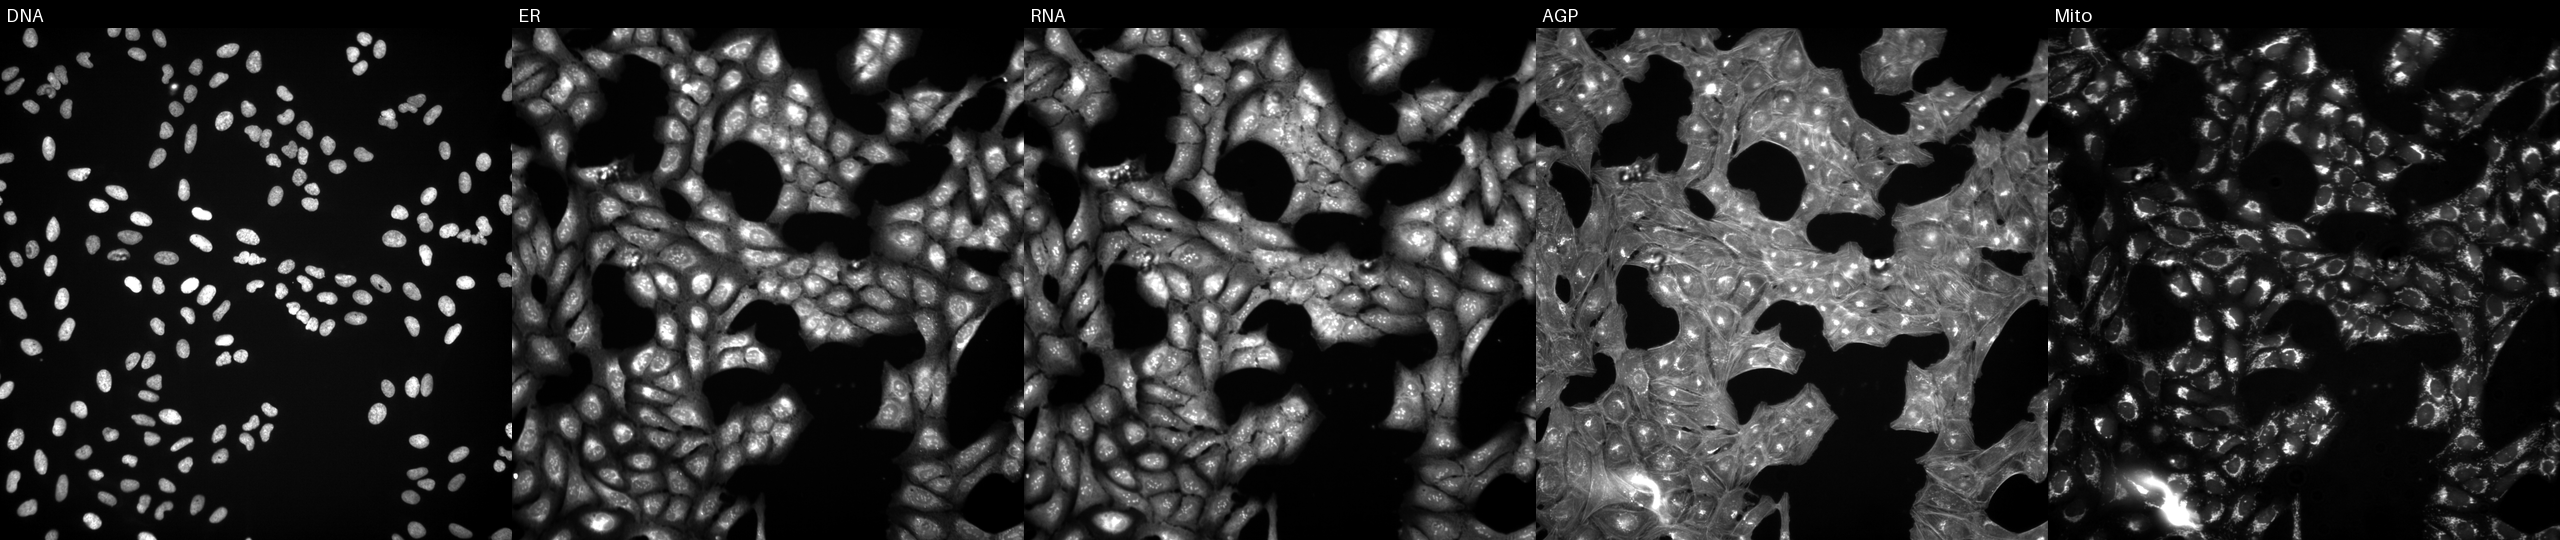
High-content fluorescence microscopy (Cell Painting). Cell line: U2OS. Perturbation: exposed to a small-molecule compound. Channels (left→right): DNA, ER, RNA, AGP, and Mito.